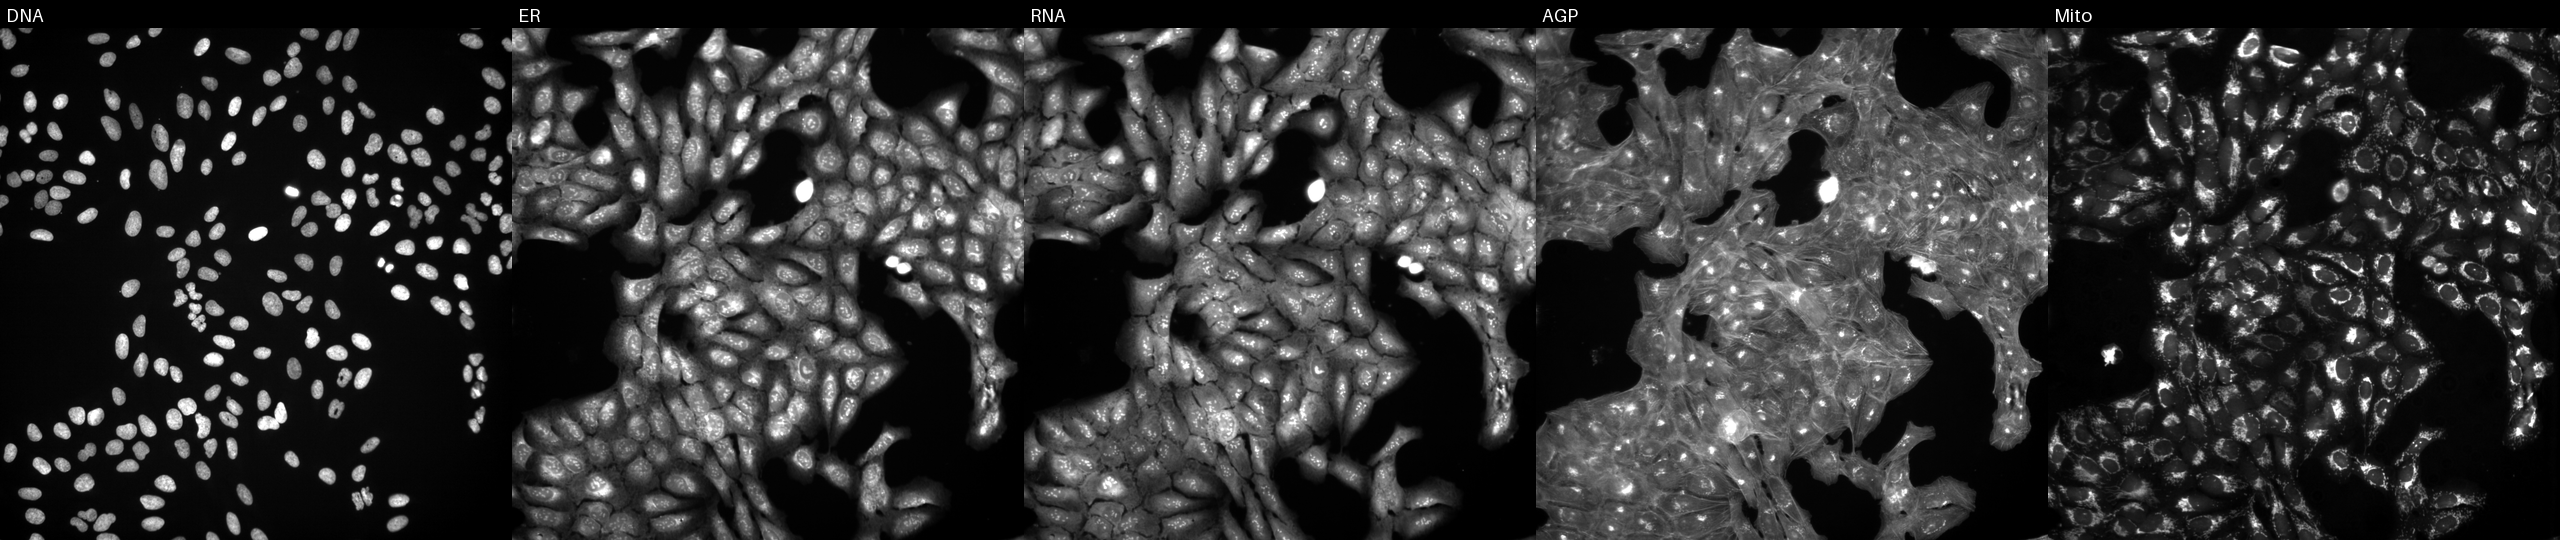
JUMP Cell Painting — TARGET2 plate. U2OS cells perturbed with a small-molecule compound (InChIKey SBDNJUWAMKYJOX-UHFFFAOYSA-N) [SMILES: Cc1ccc(Cl)c(Nc2ccccc2C(=O)O)c1Cl] (JUMP id JCP2022_082046). Channels (left→right): DNA (nuclei); ER (endoplasmic reticulum); RNA (nucleoli and cytoplasmic RNA); AGP (actin cytoskeleton, Golgi, and plasma membrane); Mito (mitochondria).